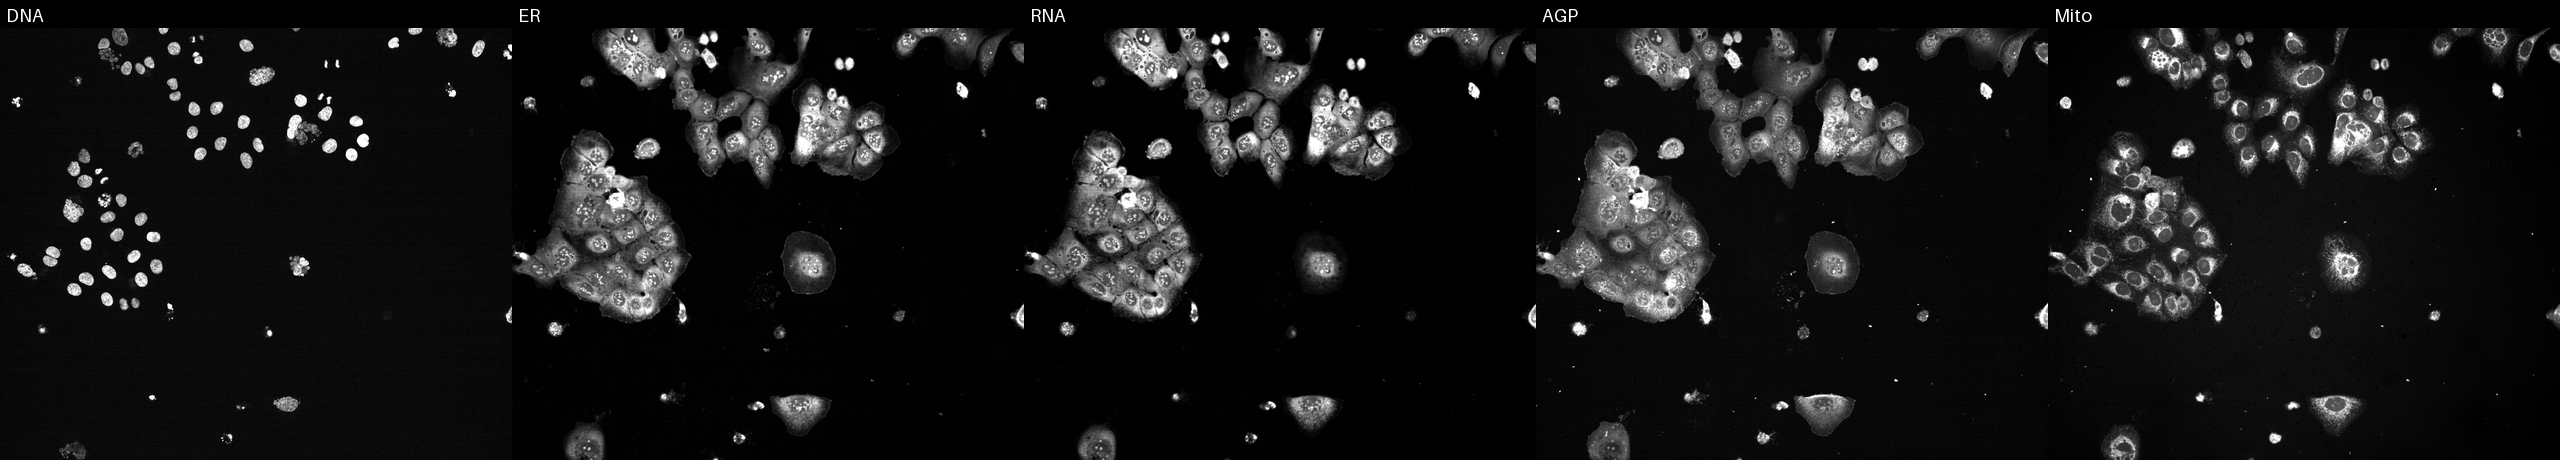
This image strip shows the five Cell Painting channels for a single field of U2OS cells with PLK1 knocked out by CRISPR (positive control) (JUMP id JCP2022_805264). From left to right: Hoechst 33342, concanavalin A, SYTO 14, phalloidin and WGA, MitoTracker. Source 13, plate CP-CC9-R4-03, well P02.